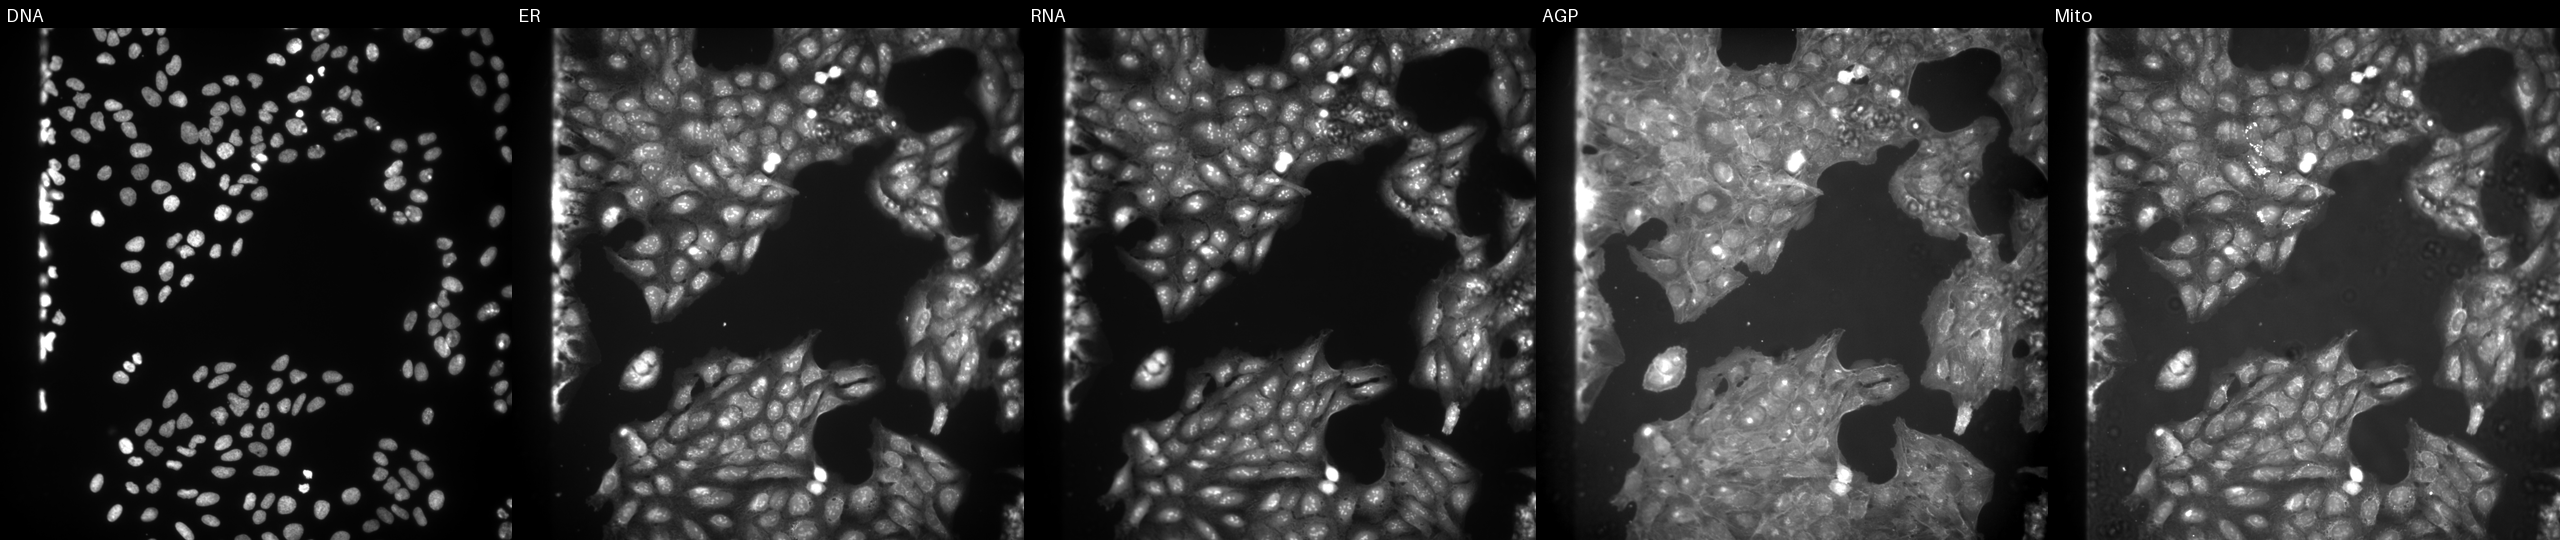
Five-channel Cell Painting image of U2OS cells perturbed with a small-molecule compound (InChIKey PSIGKQFTVPRZOH-UHFFFAOYSA-N) (JUMP id JCP2022_070643). The five panels, left to right, show DNA, ER, RNA, AGP, and Mito. Source 9, plate GR00003382, well A04.